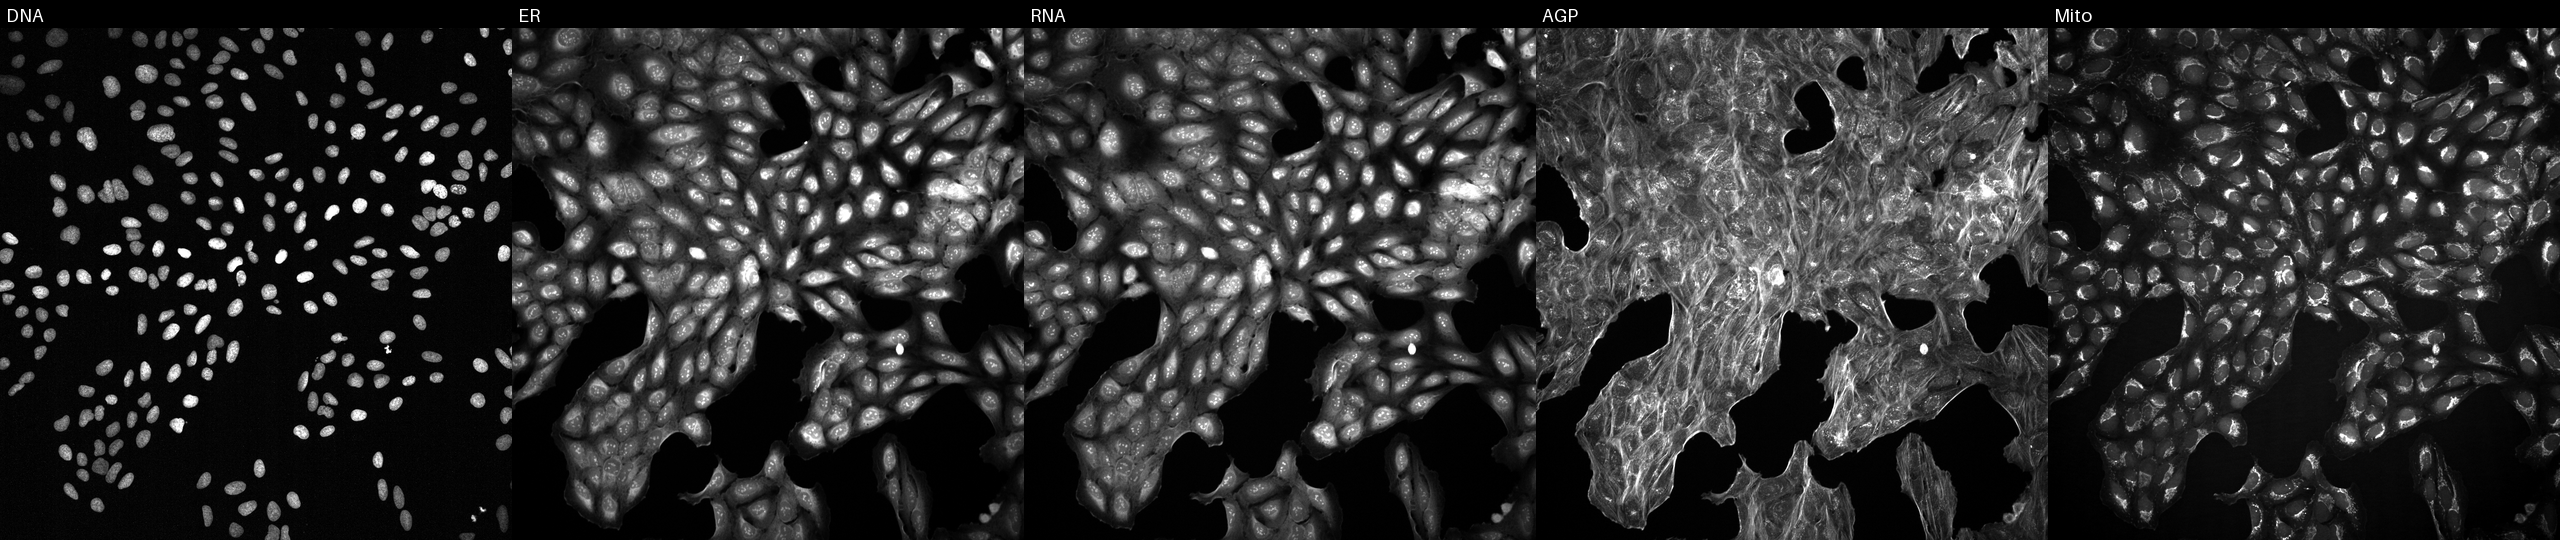
JUMP Cell Painting — TARGET2 plate. U2OS cells exposed to a small-molecule compound. Channels (left→right): DNA, ER, RNA, AGP, and Mito. Source 2, plate 1053600674, well M09.